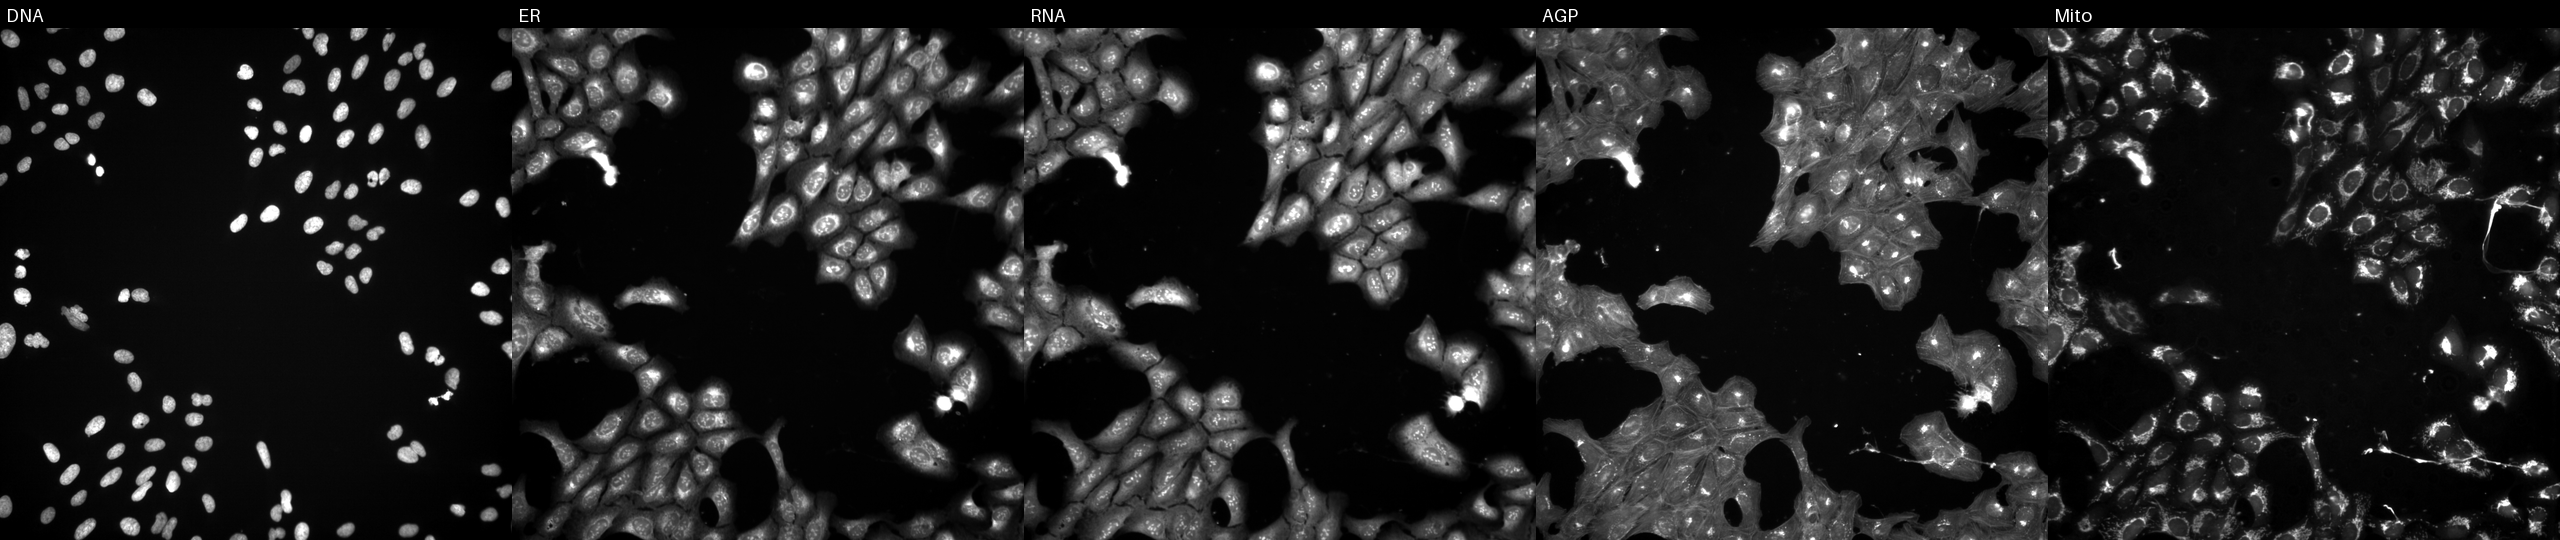
Five-channel Cell Painting image of U2OS cells perturbed with a small-molecule compound. Channels (left→right): DNA (nuclei); ER (endoplasmic reticulum); RNA (nucleoli and cytoplasmic RNA); AGP (actin cytoskeleton, Golgi, and plasma membrane); Mito (mitochondria).